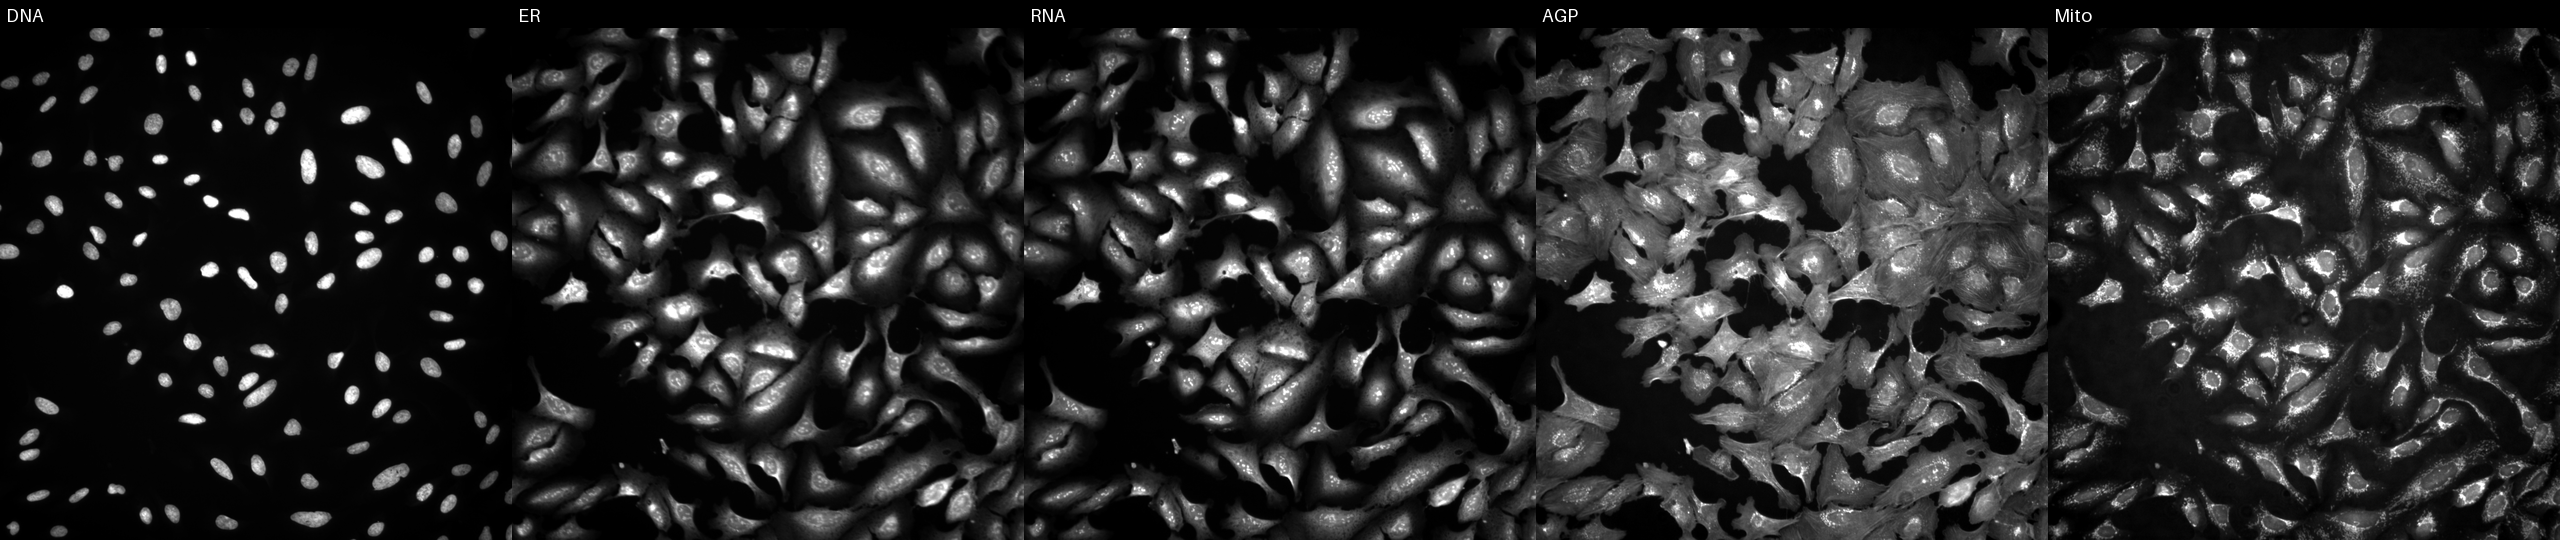
This image strip shows the five Cell Painting channels for a single field of U2OS cells with PDGFRB overexpressed (ORF) (JUMP id JCP2022_913762). The five panels, left to right, show DNA, ER, RNA, AGP, and Mito.